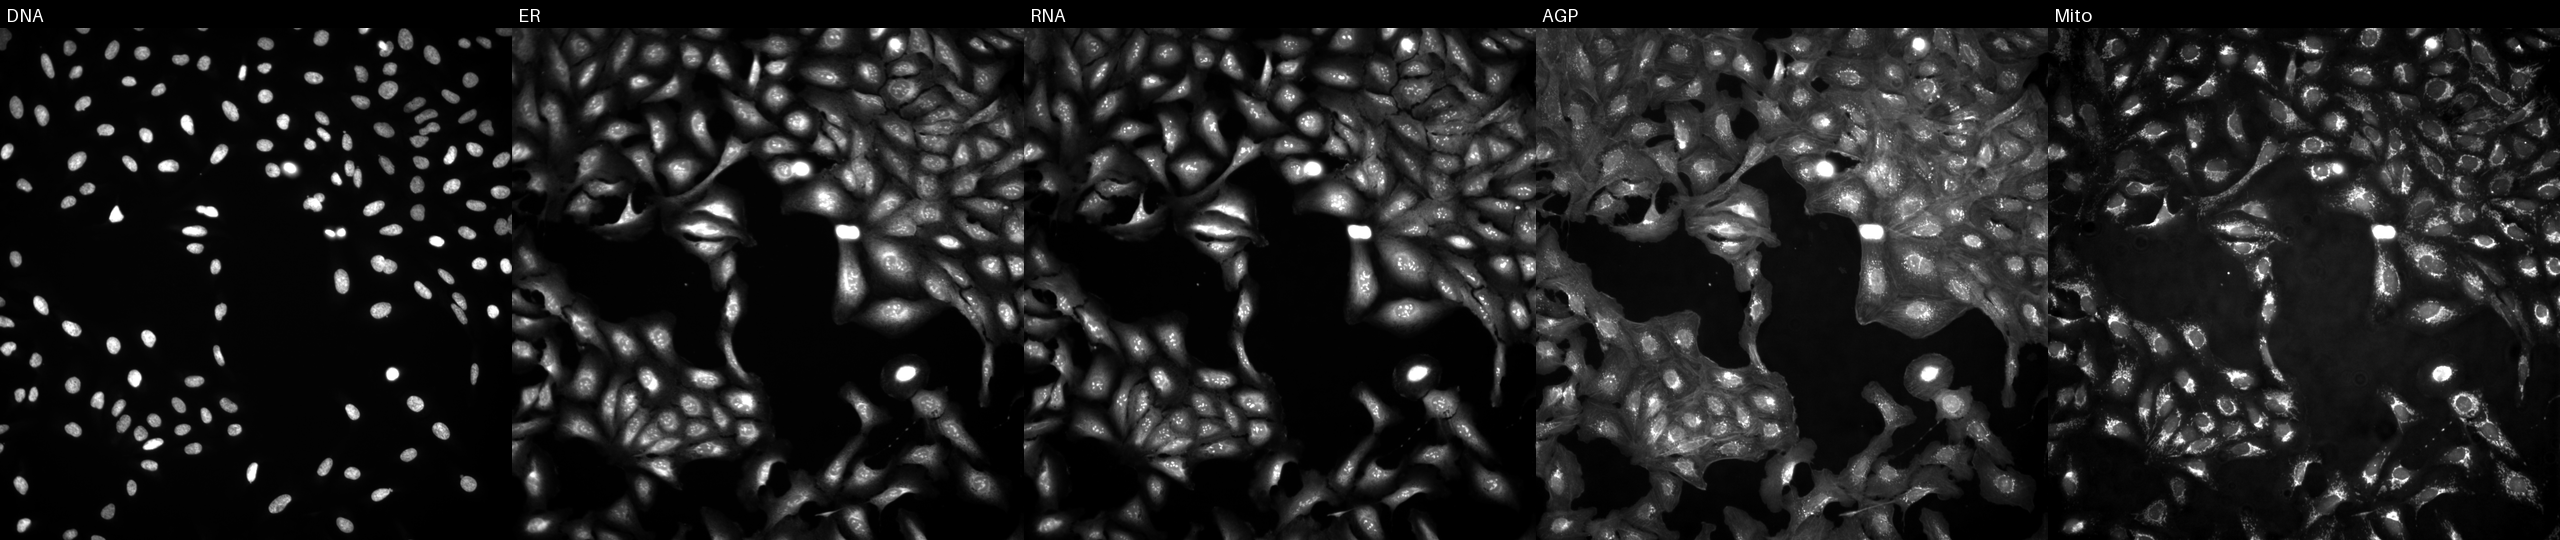
U2OS cells, Cell Painting assay, untreated (empty-well control) (JUMP id JCP2022_999999). Panels show, left to right, Hoechst 33342, concanavalin A, SYTO 14, phalloidin and WGA, MitoTracker. Each panel is percentile-stretched 16-bit fluorescence.